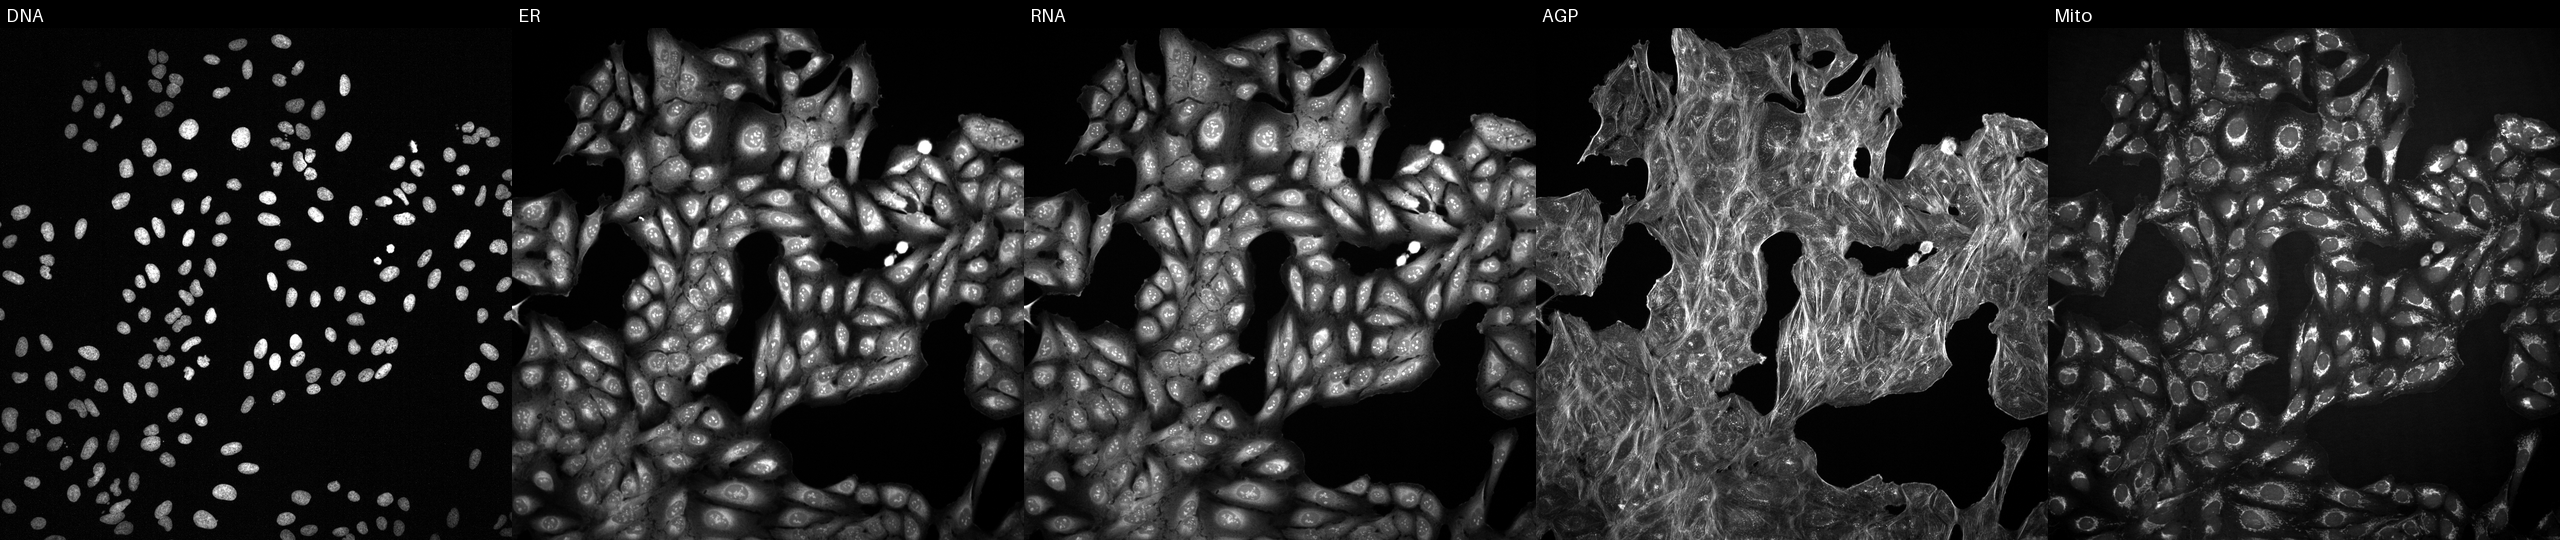
Five-channel Cell Painting image of U2OS cells with an unidentified perturbation (not annotated in JUMP metadata). The five panels, left to right, show Hoechst 33342, concanavalin A, SYTO 14, phalloidin and WGA, MitoTracker.